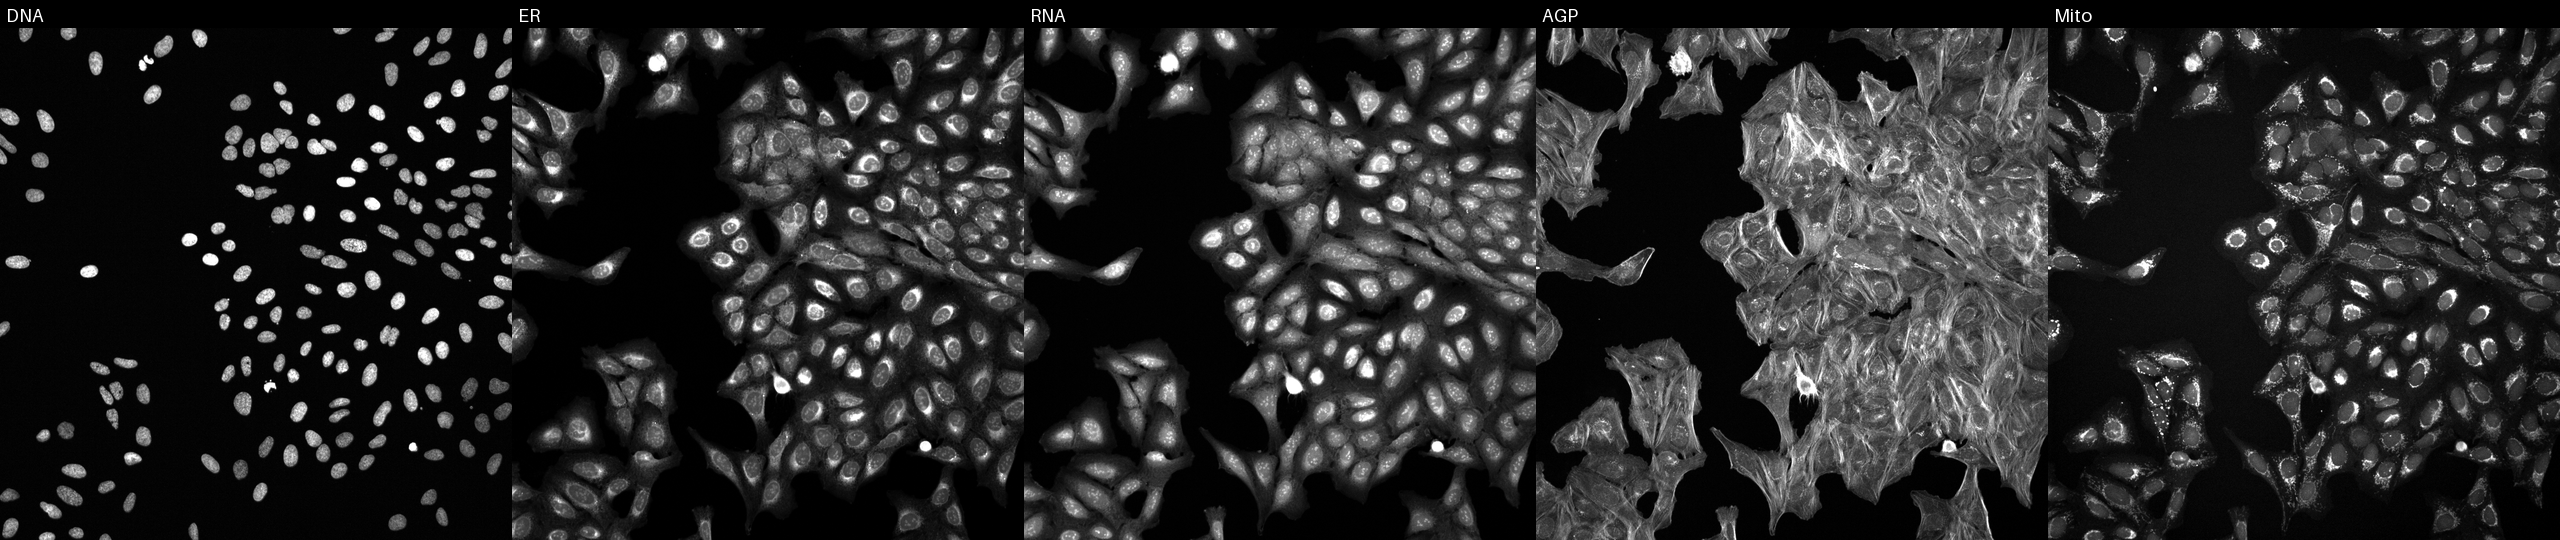
Five-channel Cell Painting image of U2OS cells perturbed with a small-molecule compound (InChIKey YSOPPWWDSINHDW-UHFFFAOYSA-N). From left to right: Hoechst 33342, concanavalin A, SYTO 14, phalloidin and WGA, MitoTracker.